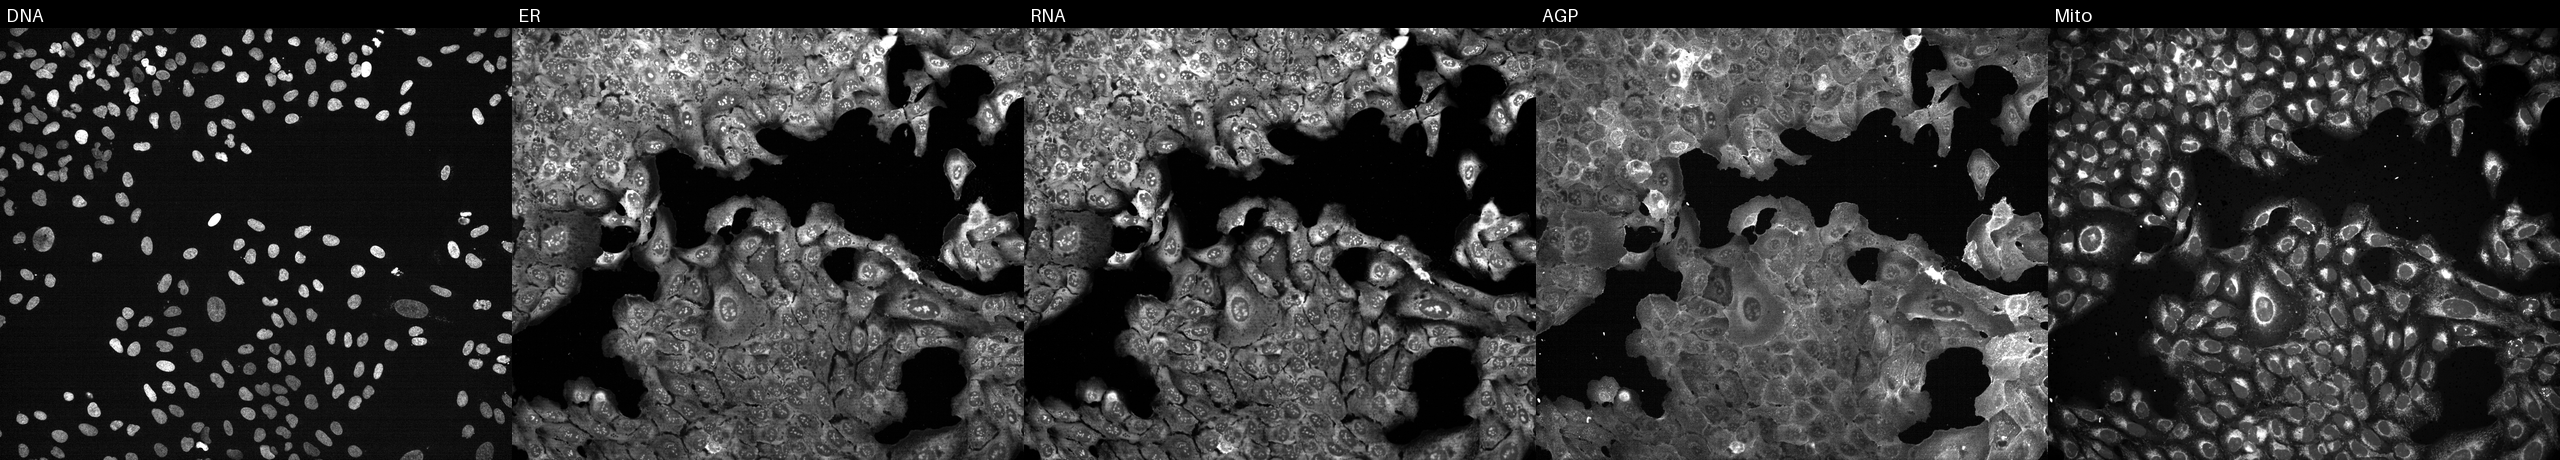
This image strip shows the five Cell Painting channels for a single field of U2OS cells following CRISPR knockout of CRY2. The five panels, left to right, show Hoechst 33342, concanavalin A, SYTO 14, phalloidin and WGA, MitoTracker.